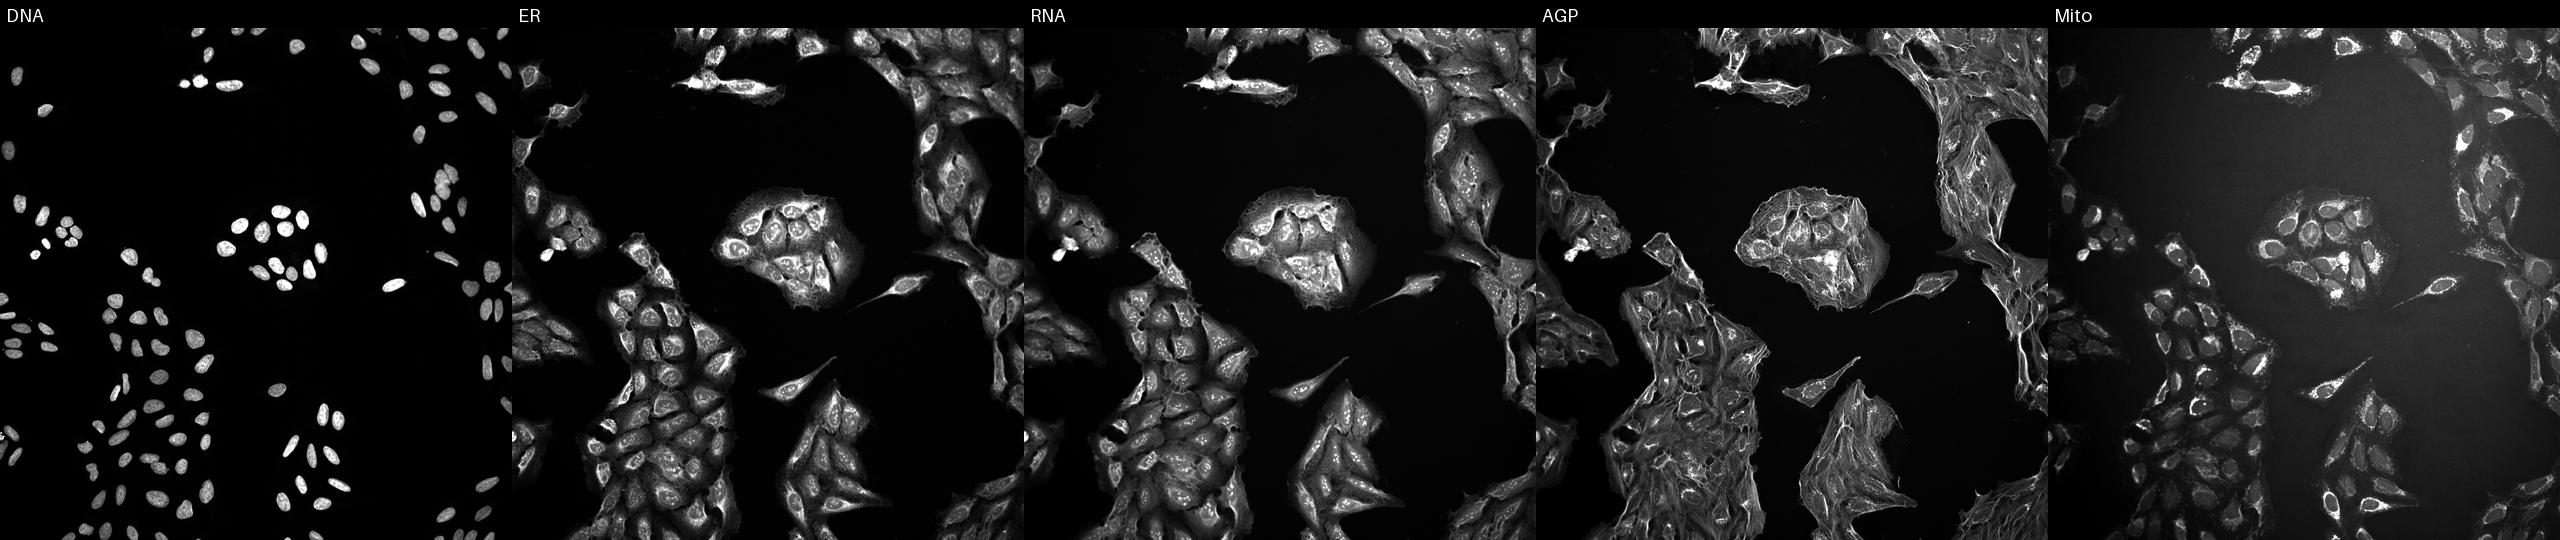
JUMP Cell Painting — COMPOUND plate. U2OS cells treated with a small-molecule compound (InChIKey PODQXWHANYUDGZ-UHFFFAOYSA-N) (JUMP id JCP2022_069911). From left to right: DNA (nuclei); ER (endoplasmic reticulum); RNA (nucleoli and cytoplasmic RNA); AGP (actin cytoskeleton, Golgi, and plasma membrane); Mito (mitochondria).